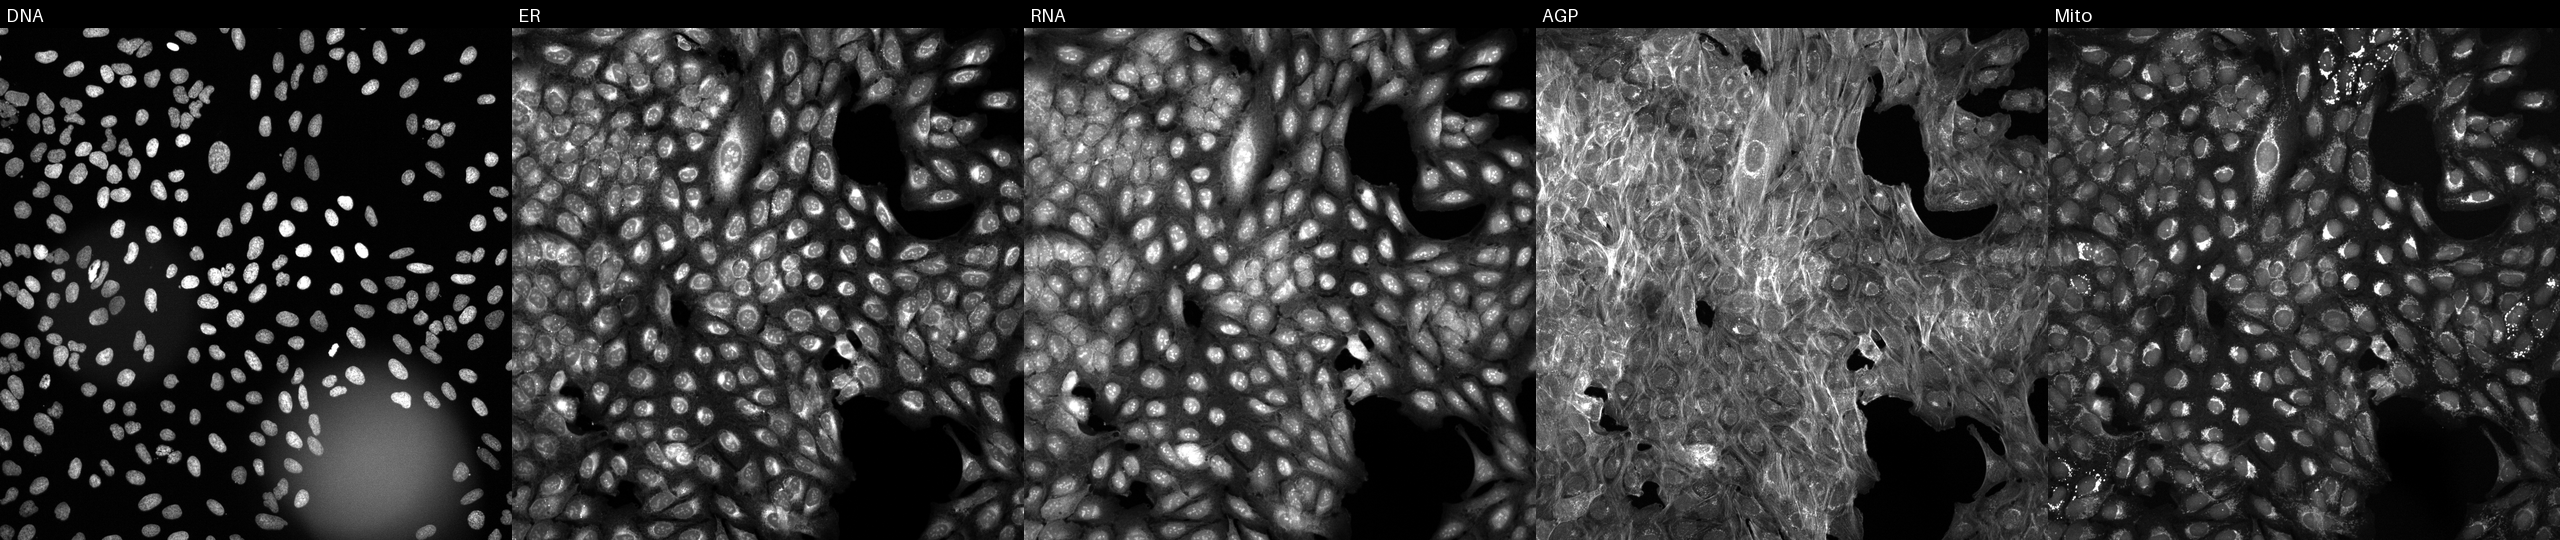
High-content fluorescence microscopy (Cell Painting). Cell line: U2OS. Perturbation: exposed to a small-molecule compound (JUMP id JCP2022_062023). Channels (left→right): DNA (nuclei); ER (endoplasmic reticulum); RNA (nucleoli and cytoplasmic RNA); AGP (actin cytoskeleton, Golgi, and plasma membrane); Mito (mitochondria). Source 6, plate 110000294901, well P08.